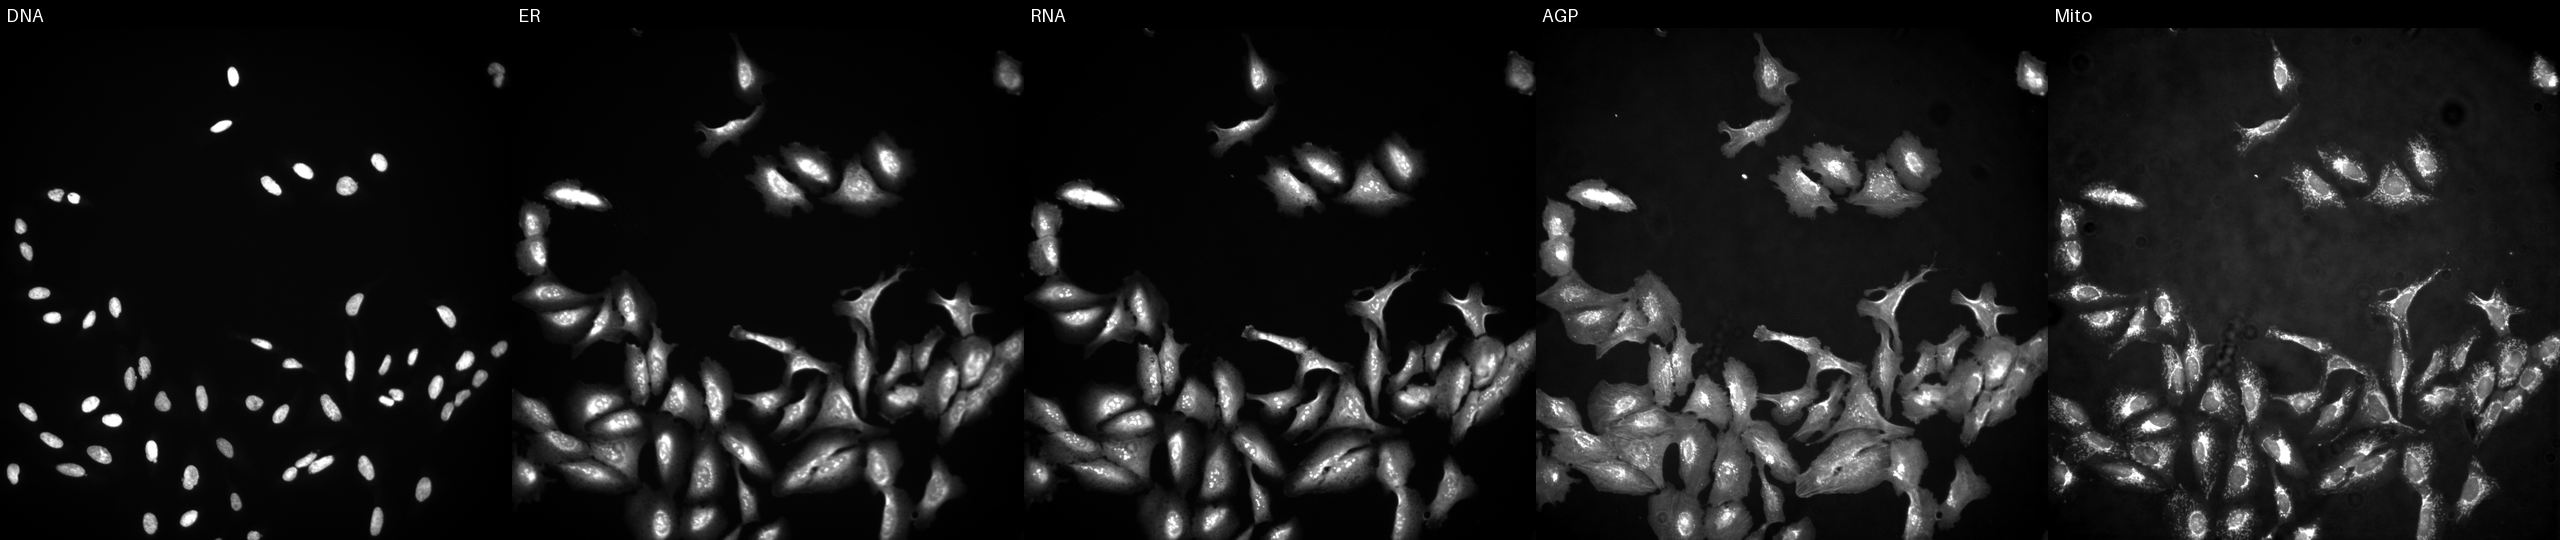
U2OS cells, Cell Painting assay, expressing eGFP (ORF positive control) (JUMP id JCP2022_915132). From left to right: DNA (nuclei); ER (endoplasmic reticulum); RNA (nucleoli and cytoplasmic RNA); AGP (actin cytoskeleton, Golgi, and plasma membrane); Mito (mitochondria). Each panel is percentile-stretched 16-bit fluorescence.